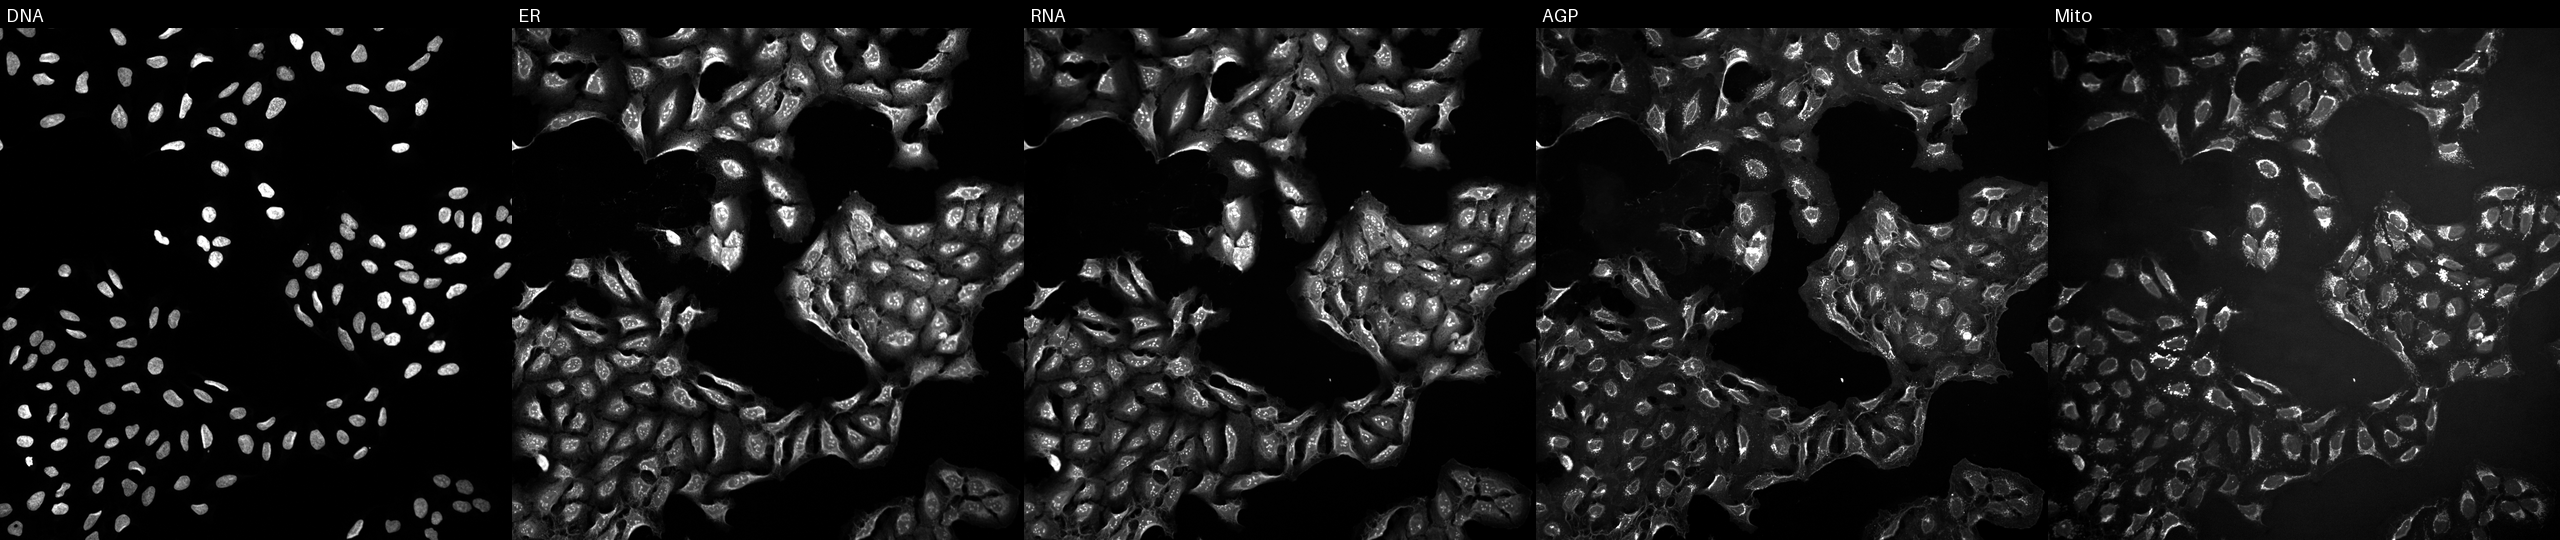
Five-channel Cell Painting image of U2OS cells exposed to a small-molecule compound (InChIKey JUUFBMODXQKSTD-UHFFFAOYSA-N) (JUMP id JCP2022_042261). Channels (left→right): DNA, ER, RNA, AGP, and Mito.